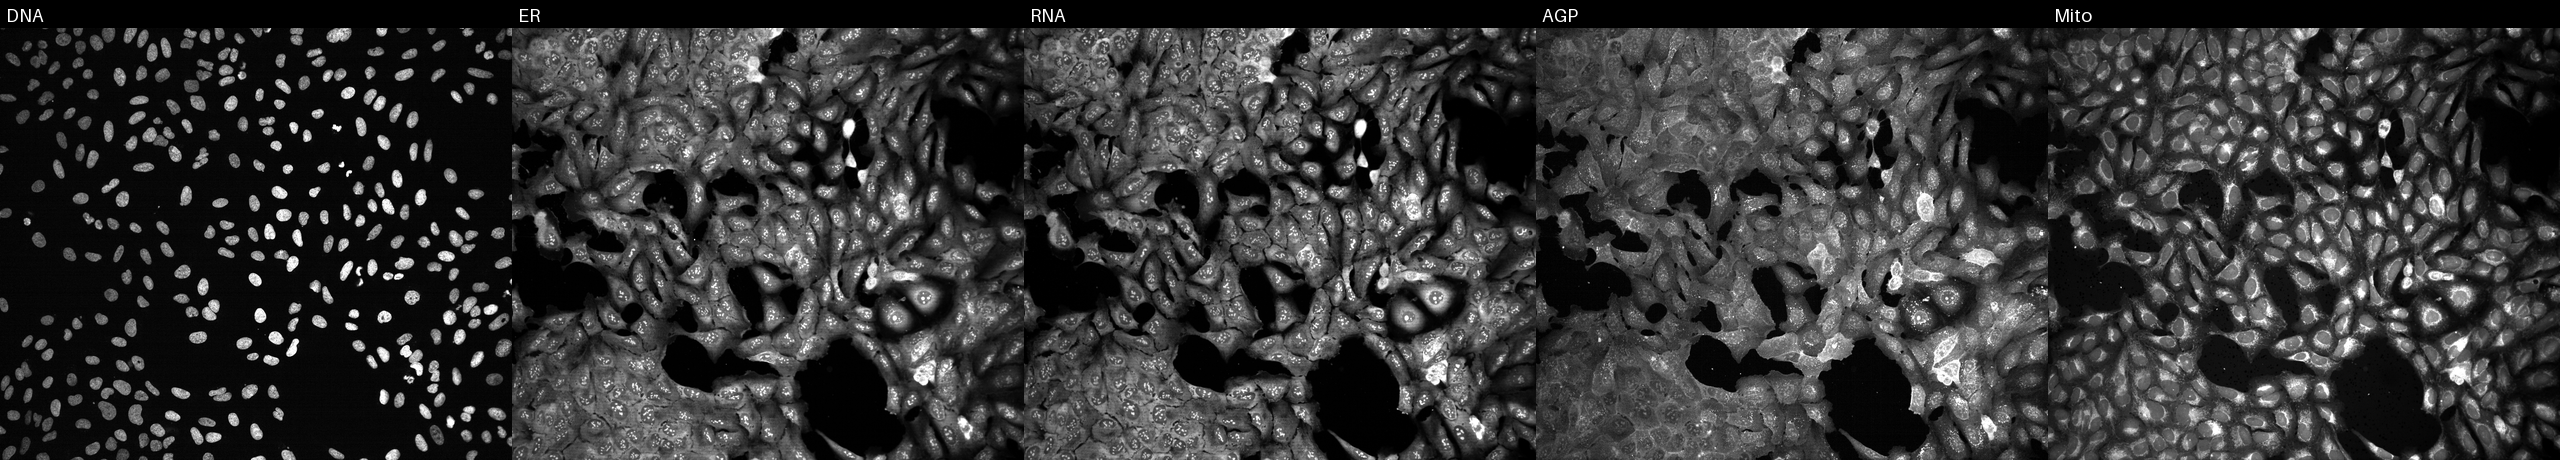
U2OS cells, Cell Painting assay, with IL11 knocked out by CRISPR (JUMP id JCP2022_803363). Panels show, left to right, Hoechst 33342, concanavalin A, SYTO 14, phalloidin and WGA, MitoTracker. Each panel is percentile-stretched 16-bit fluorescence.